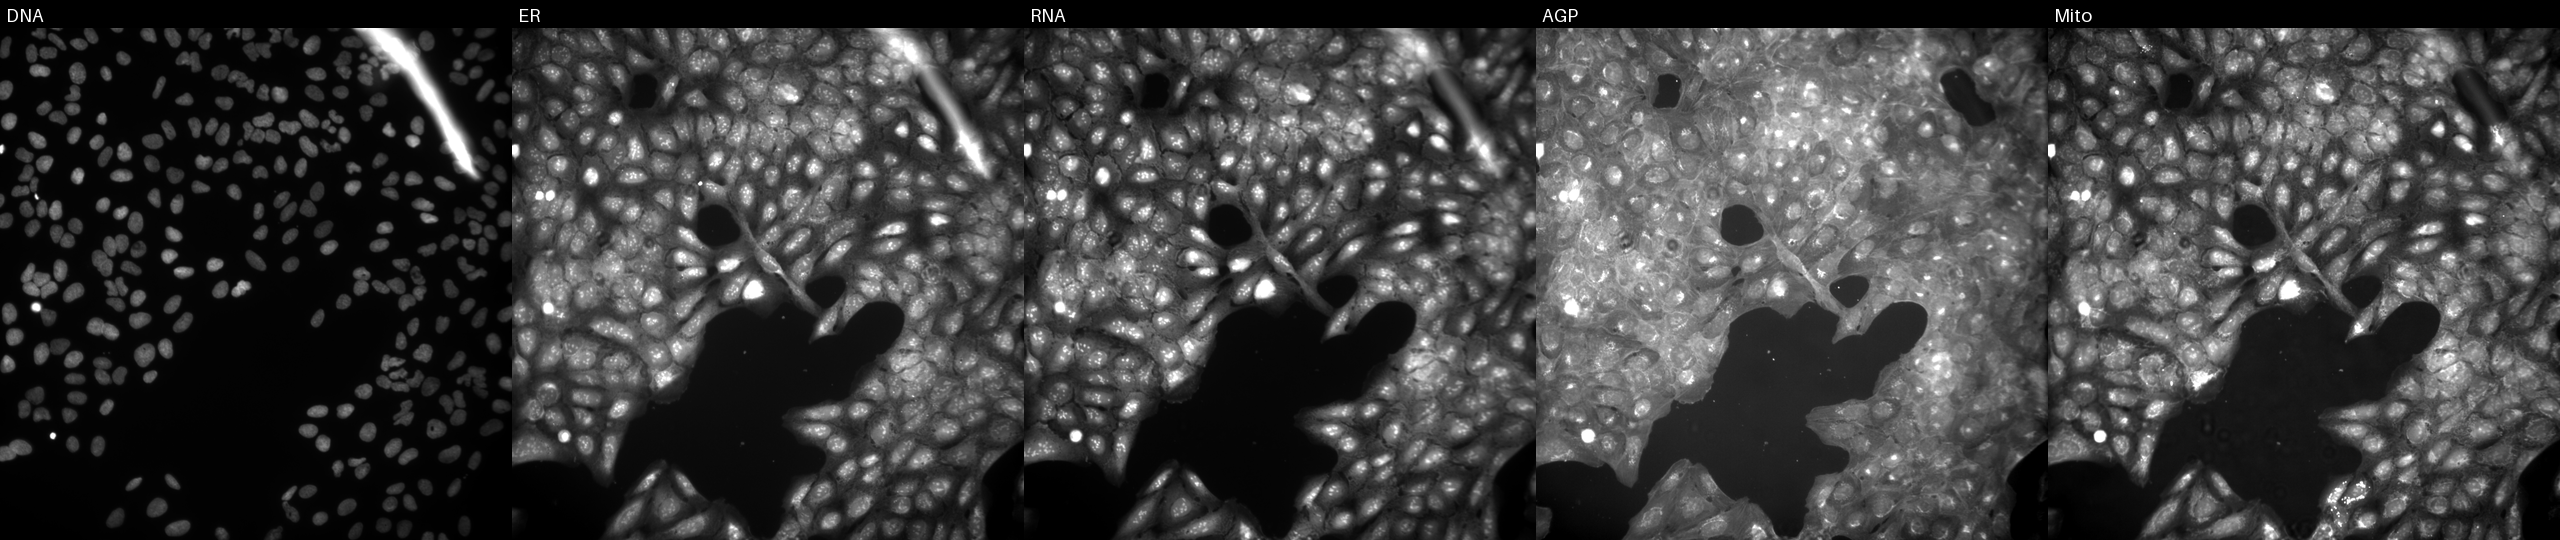
High-content fluorescence microscopy (Cell Painting). Cell line: U2OS. Perturbation: exposed to a small-molecule compound (InChIKey LKFLSEAJUHBKET-UHFFFAOYSA-N) [SMILES: Cc1ccccc1C1CC(=O)c2c(ccc3ccccc23)N1]. The five panels, left to right, show Hoechst 33342, concanavalin A, SYTO 14, phalloidin and WGA, MitoTracker. Source 9, plate GR00003382, well D41.